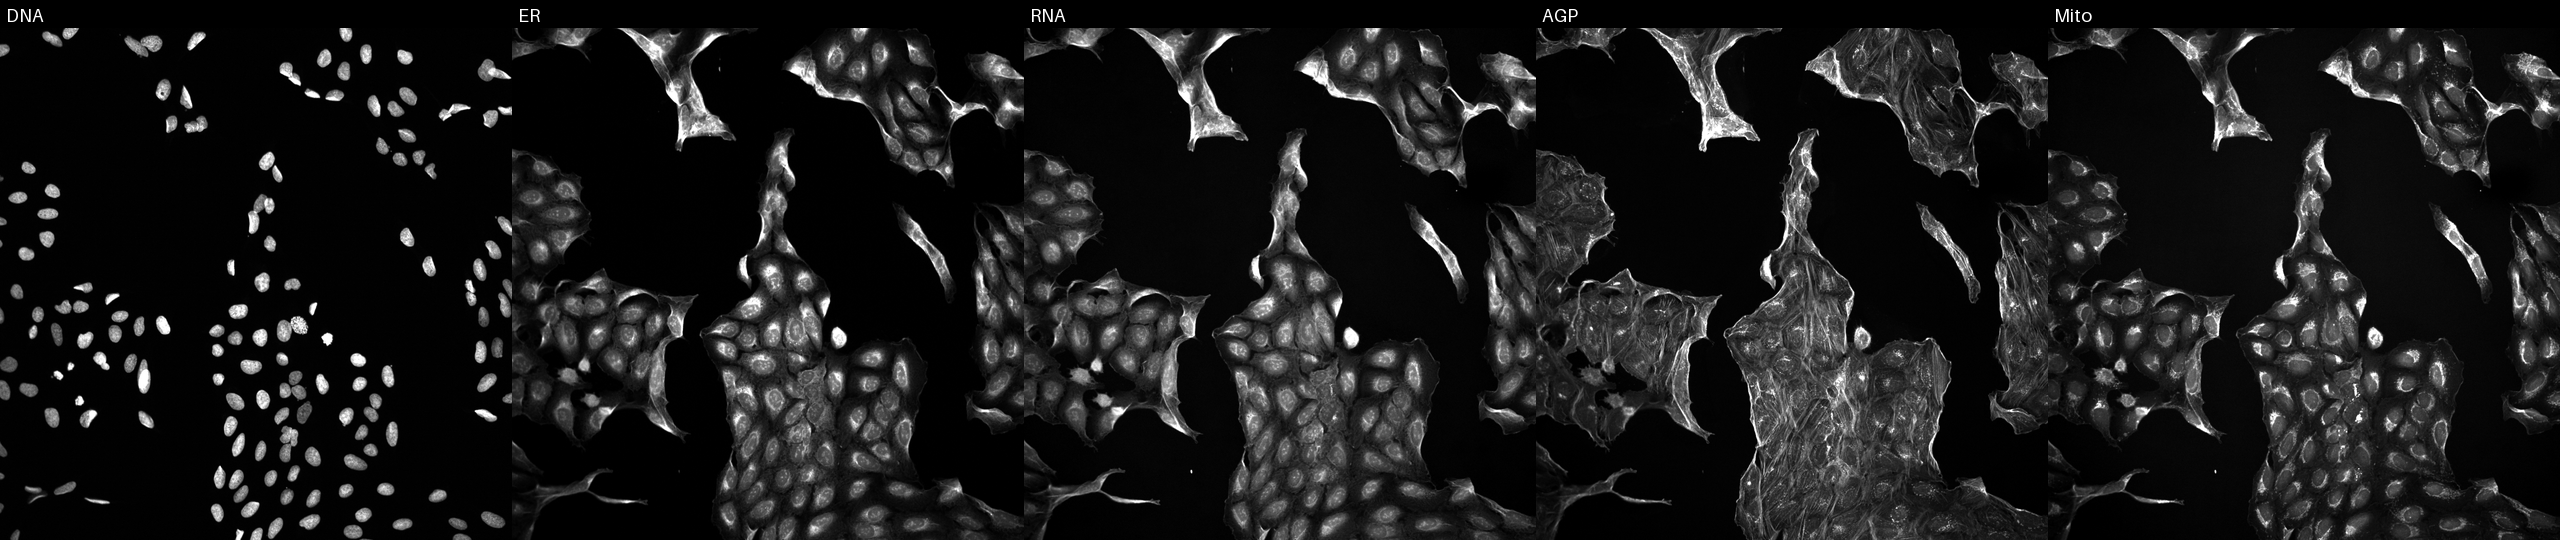
This image strip shows the five Cell Painting channels for a single field of U2OS cells exposed to a small-molecule compound (InChIKey LPYXWGMUVRGUOY-UHFFFAOYSA-N). Panels show, left to right, Hoechst 33342, concanavalin A, SYTO 14, phalloidin and WGA, MitoTracker.